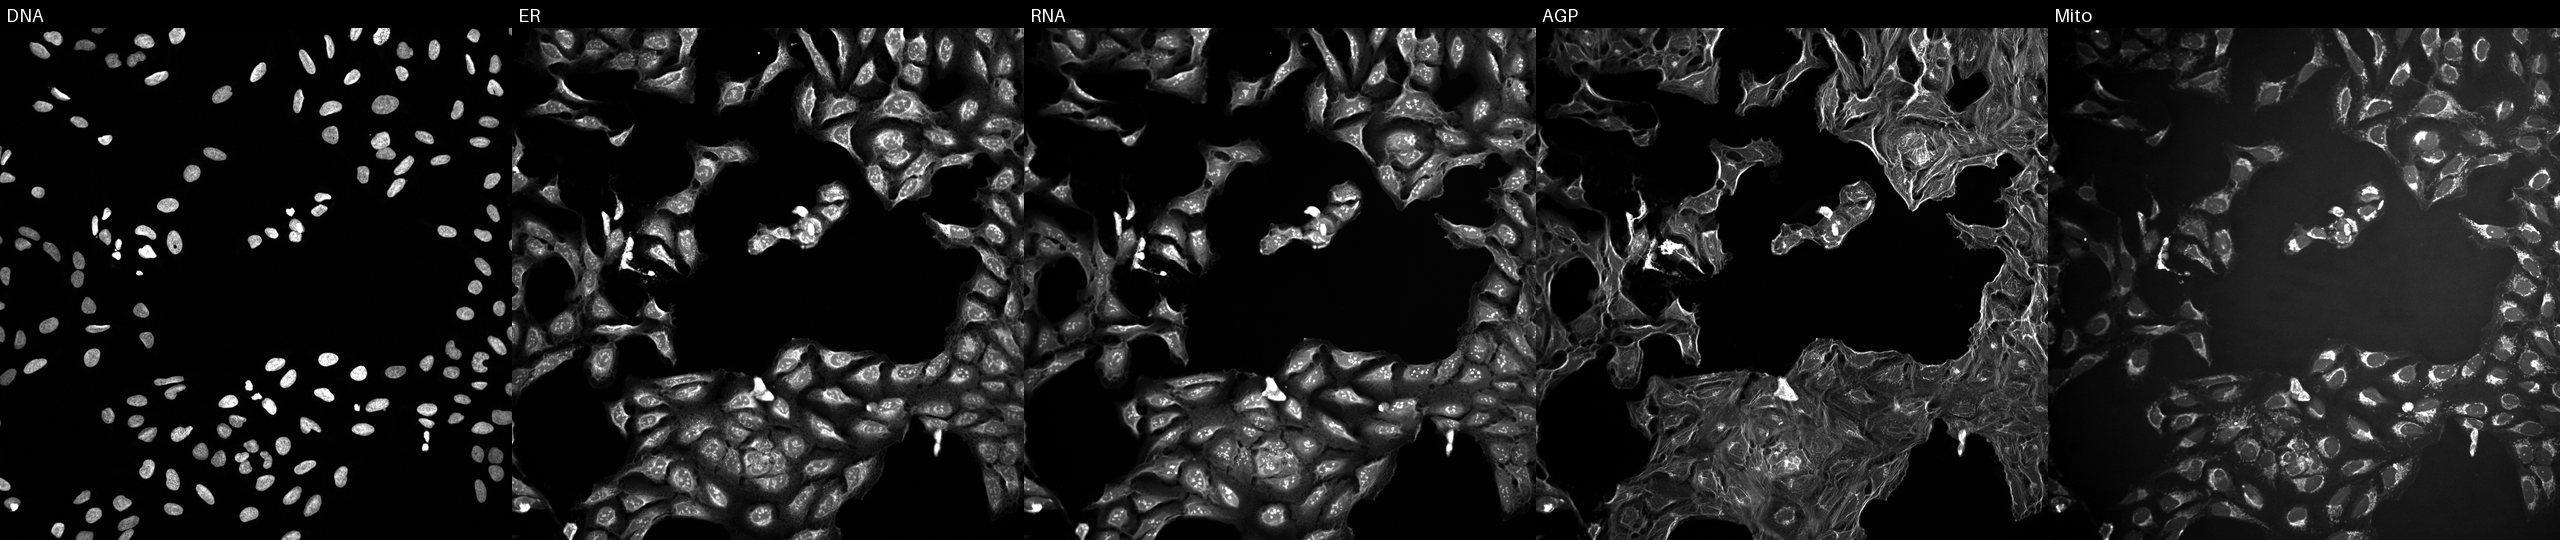
Five-channel Cell Painting image of U2OS cells treated with a small-molecule compound (InChIKey HWHLPVGTWGOCJO-UHFFFAOYSA-N). The five panels, left to right, show DNA (nuclei); ER (endoplasmic reticulum); RNA (nucleoli and cytoplasmic RNA); AGP (actin cytoskeleton, Golgi, and plasma membrane); Mito (mitochondria).